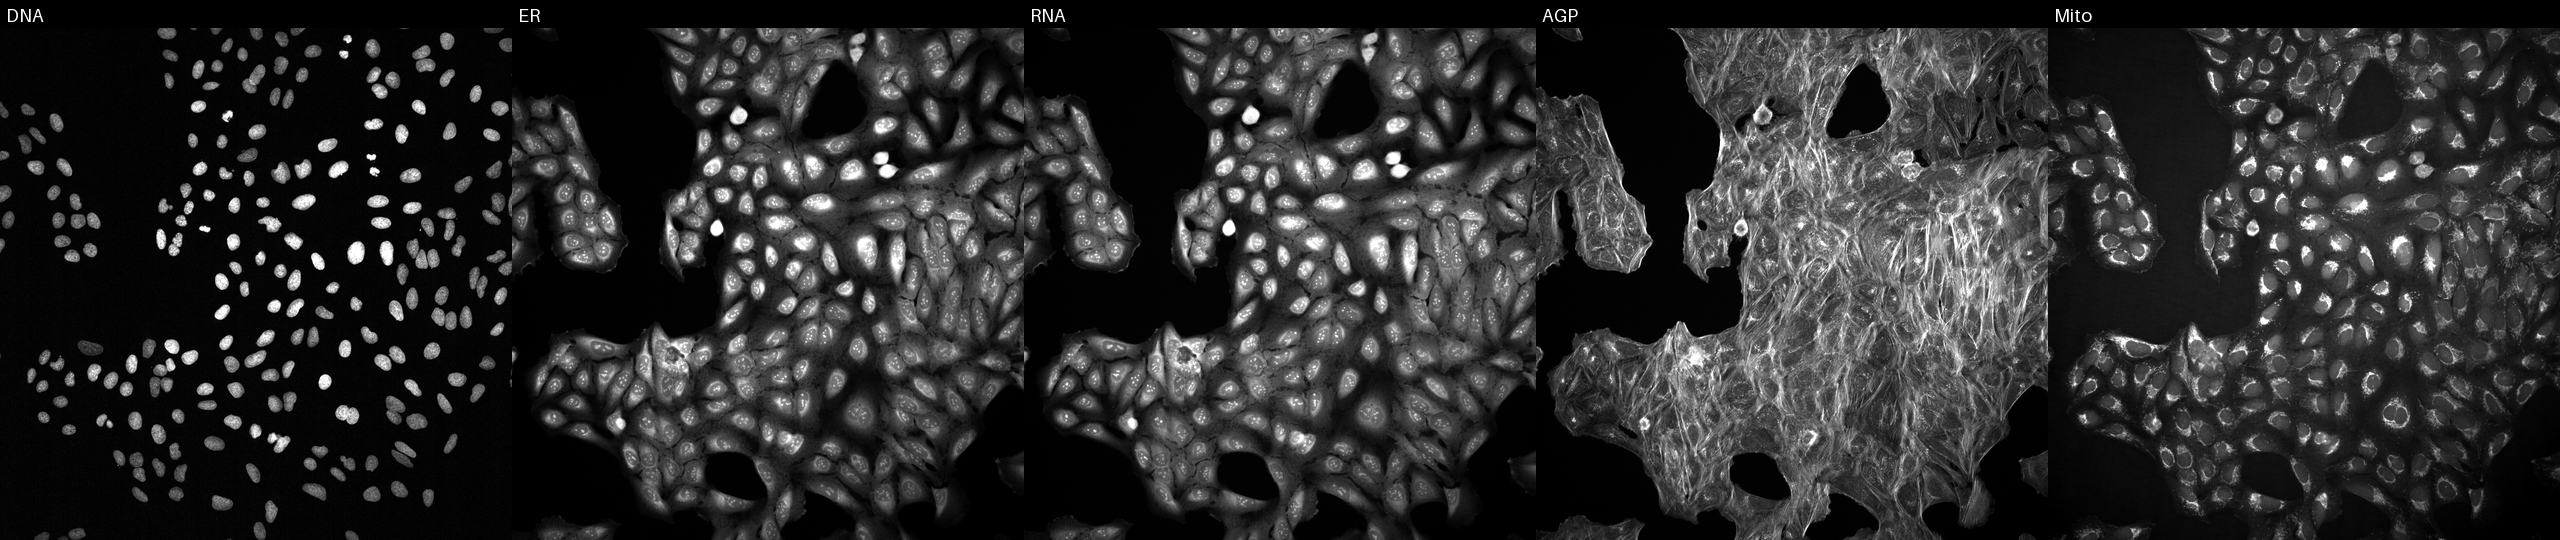
JUMP Cell Painting — COMPOUND plate. U2OS cells exposed to a small-molecule compound (InChIKey KQIXEIUSEBWTRG-UHFFFAOYSA-N) [SMILES: COc1ccc(C(=O)Nc2cc(C)ccc2F)cc1OC]. Channels (left→right): DNA (nuclei); ER (endoplasmic reticulum); RNA (nucleoli and cytoplasmic RNA); AGP (actin cytoskeleton, Golgi, and plasma membrane); Mito (mitochondria).